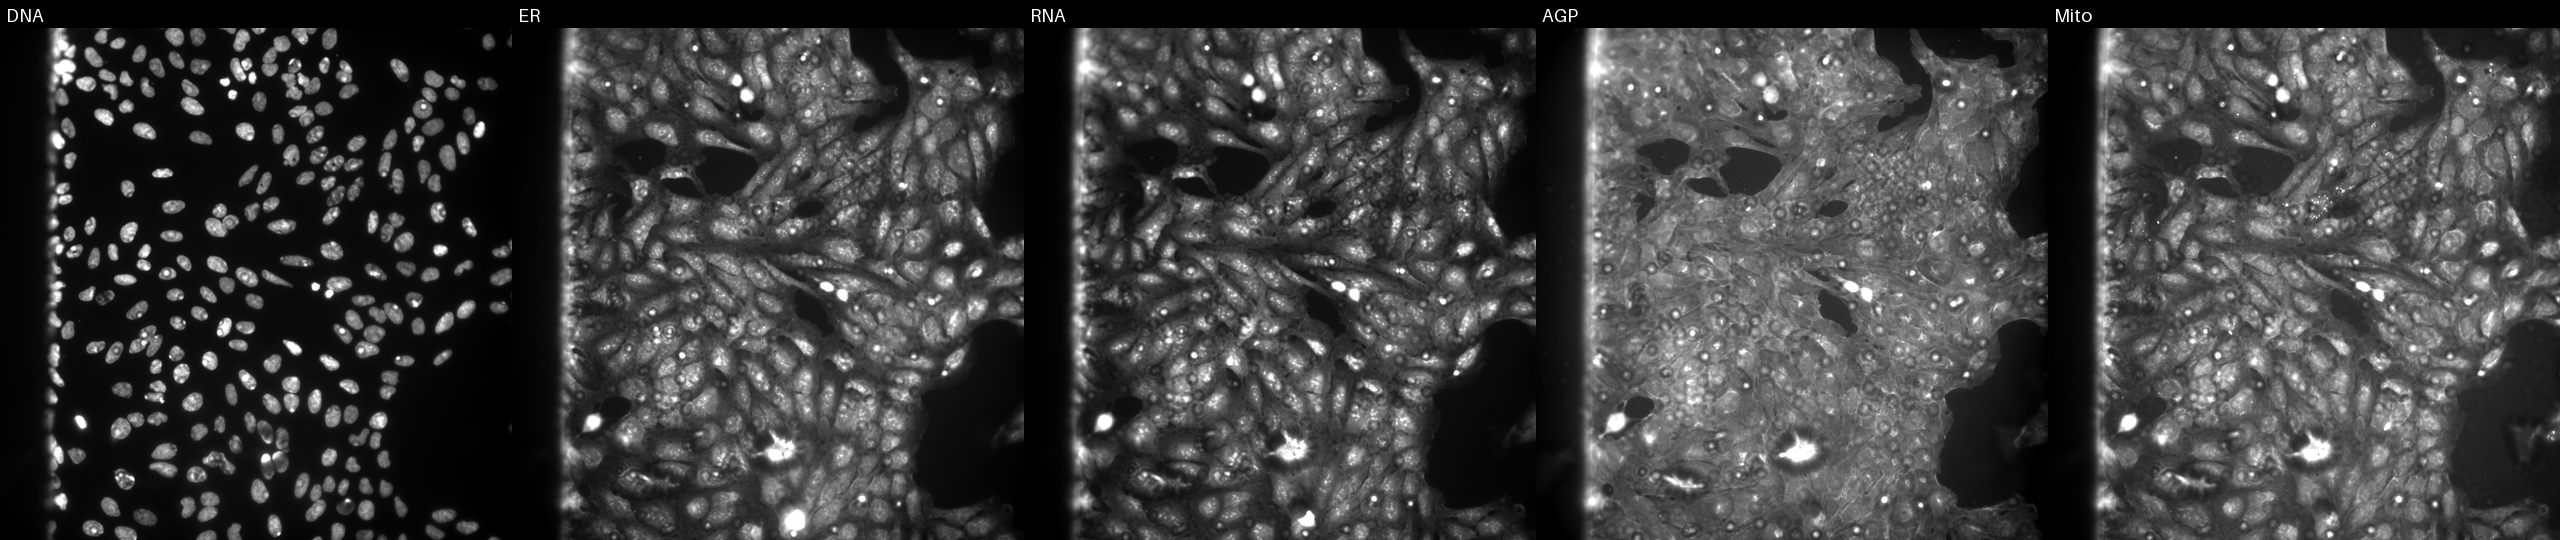
Five-channel Cell Painting image of U2OS cells treated with dexamethasone (positive-control compound) (JUMP id JCP2022_025848). The five panels, left to right, show DNA, ER, RNA, AGP, and Mito. Source 9, plate GR00003382, well C01.